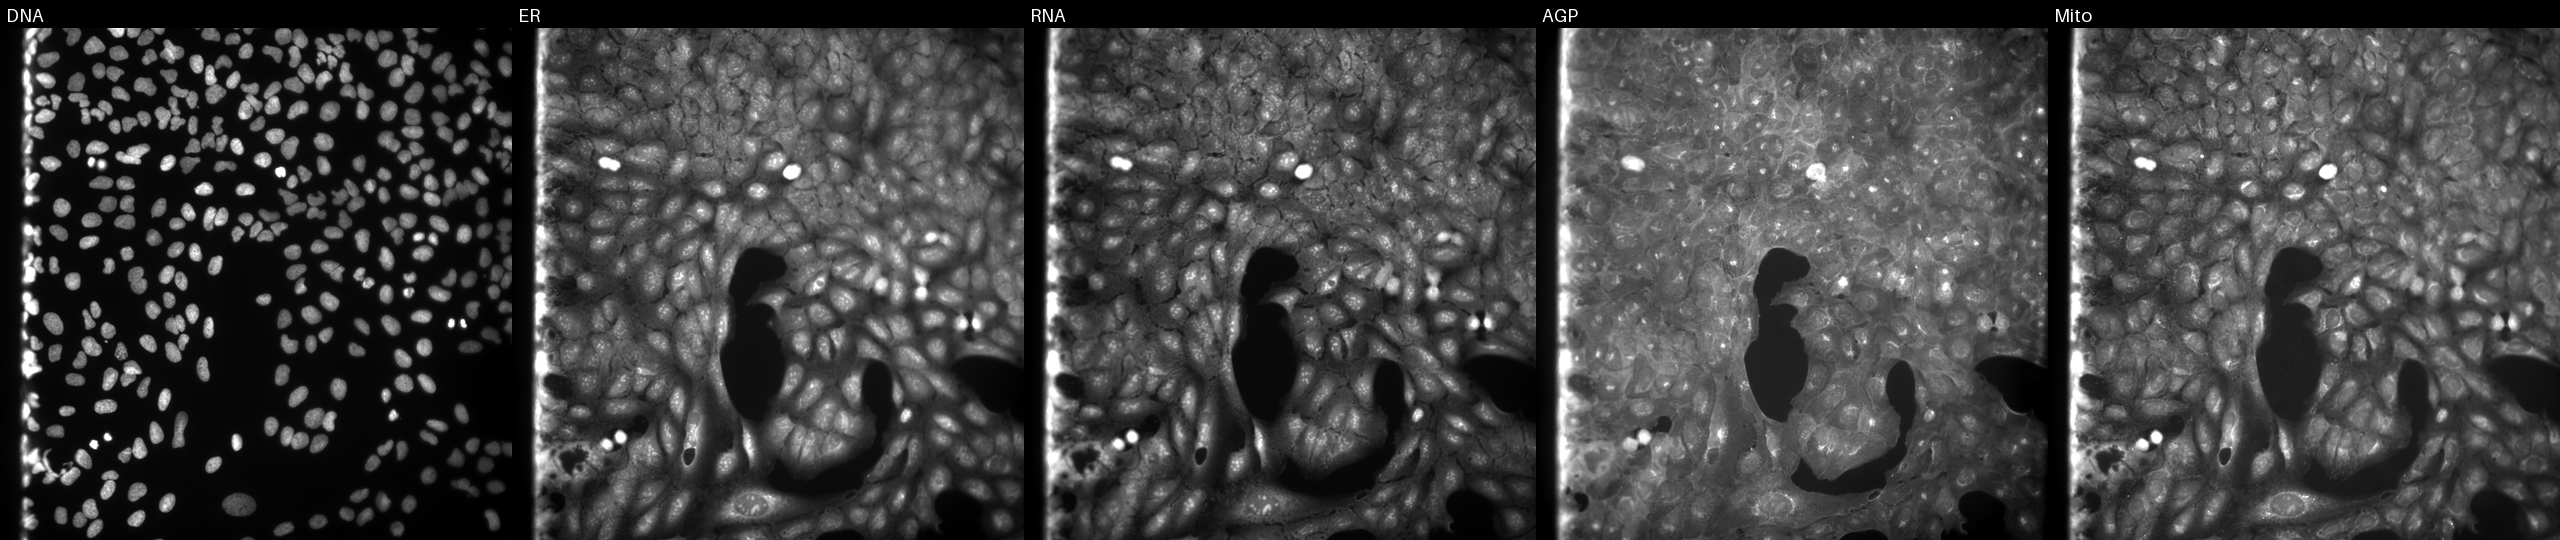
This image strip shows the five Cell Painting channels for a single field of U2OS cells perturbed with a small-molecule compound (InChIKey OZXFTSNPYNIBCW-UHFFFAOYSA-N). Panels show, left to right, DNA (nuclei); ER (endoplasmic reticulum); RNA (nucleoli and cytoplasmic RNA); AGP (actin cytoskeleton, Golgi, and plasma membrane); Mito (mitochondria).